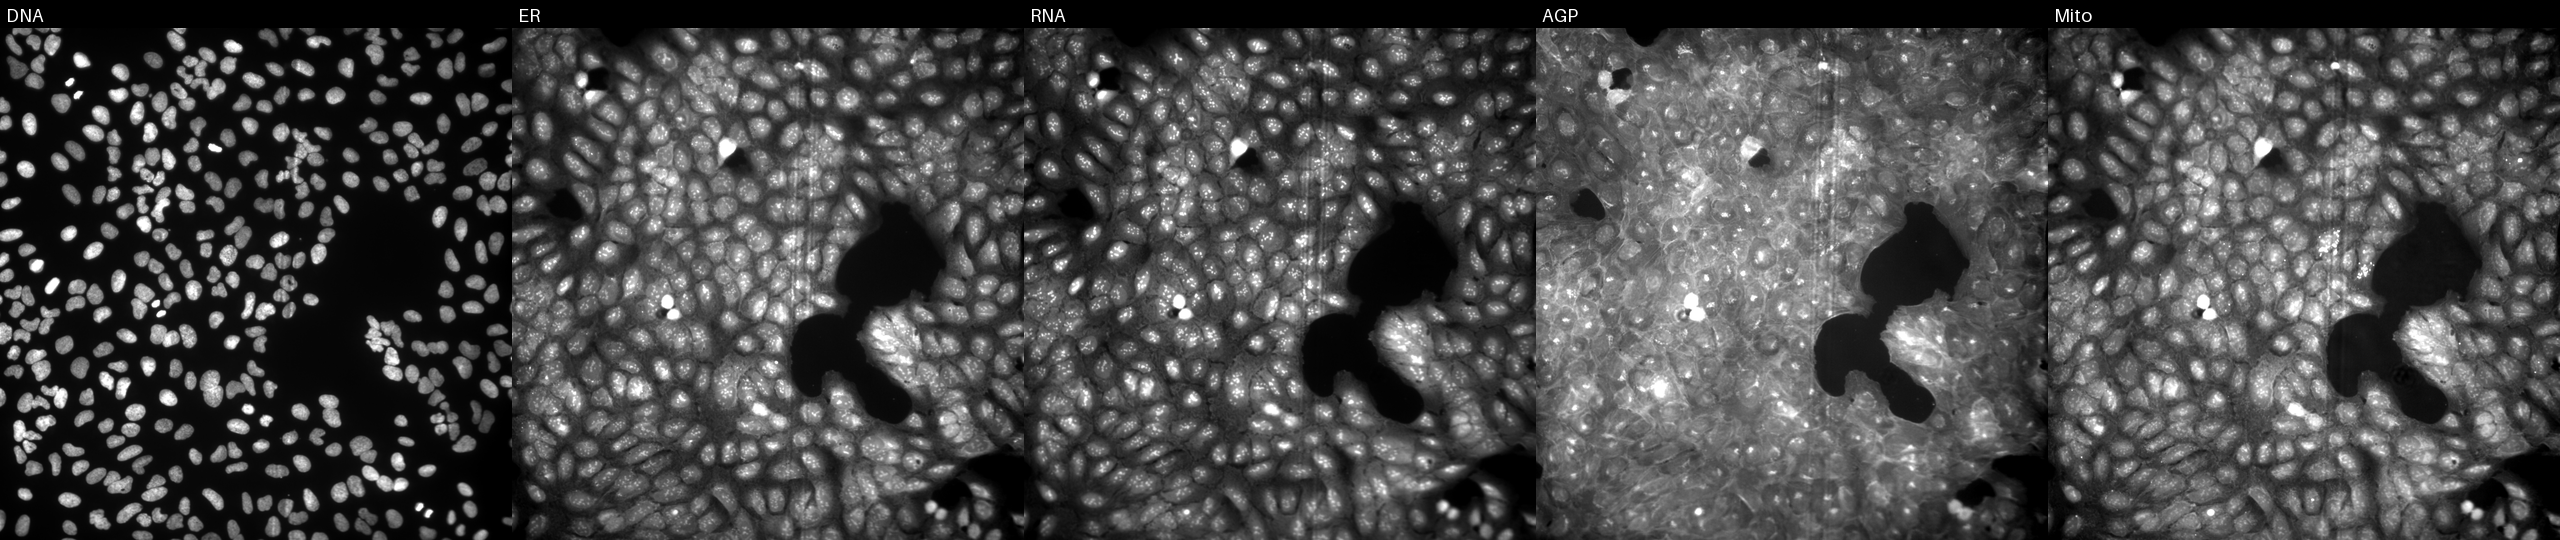
This image strip shows the five Cell Painting channels for a single field of U2OS cells exposed to a small-molecule compound (InChIKey FWMNCFQXNDDXHI-UHFFFAOYSA-N) (JUMP id JCP2022_023429). The five panels, left to right, show Hoechst 33342, concanavalin A, SYTO 14, phalloidin and WGA, MitoTracker. Source 9, plate GR00003382, well V33.